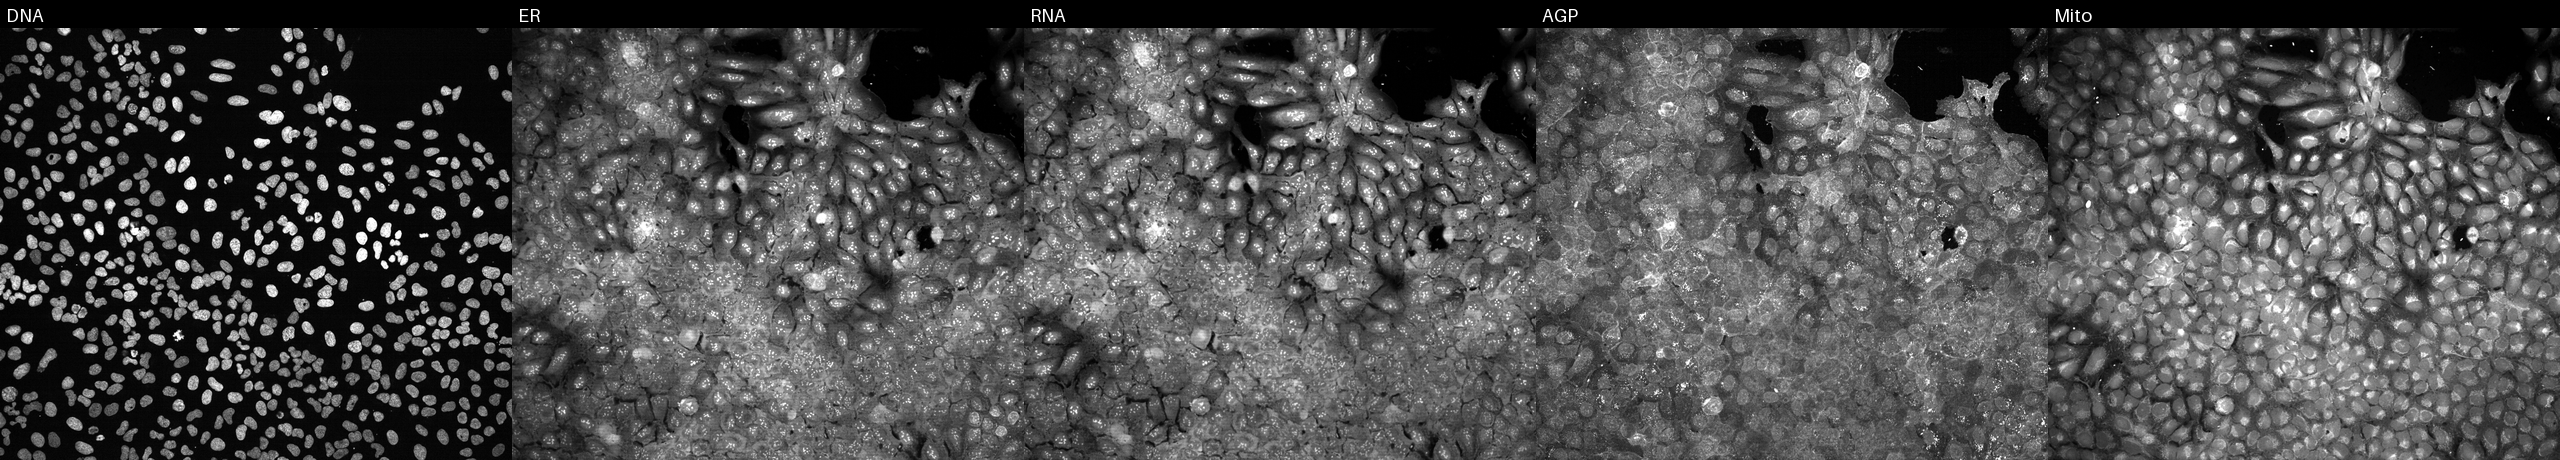
JUMP Cell Painting — CRISPR plate. U2OS cells following CRISPR knockout of GUCY1B3 (JUMP id JCP2022_802979). From left to right: DNA, ER, RNA, AGP, and Mito.